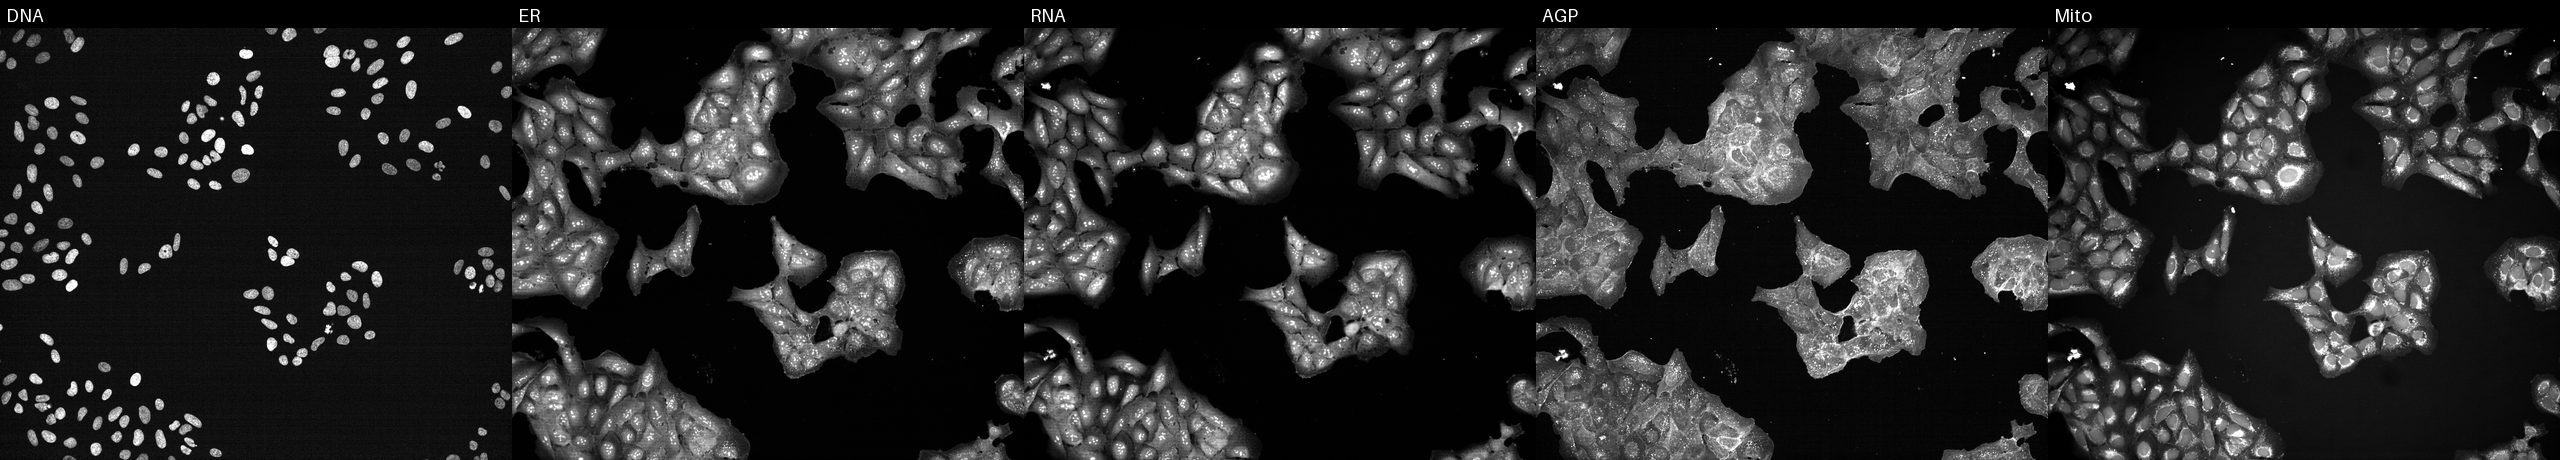
U2OS cells, Cell Painting assay, exposed to a small-molecule compound (InChIKey CDJNNOJINJAXPV-UHFFFAOYSA-N) [SMILES: Cc1cc(-c2nc(-c3ccc(OC(F)(F)F)cc3)no2)nn1Cc1ccnc(N2CCN(C3CC3)CC2)c1]. Channels (left→right): Hoechst 33342, concanavalin A, SYTO 14, phalloidin and WGA, MitoTracker. Each panel is percentile-stretched 16-bit fluorescence. Source 7, plate CP2-SC1-25, well B17.